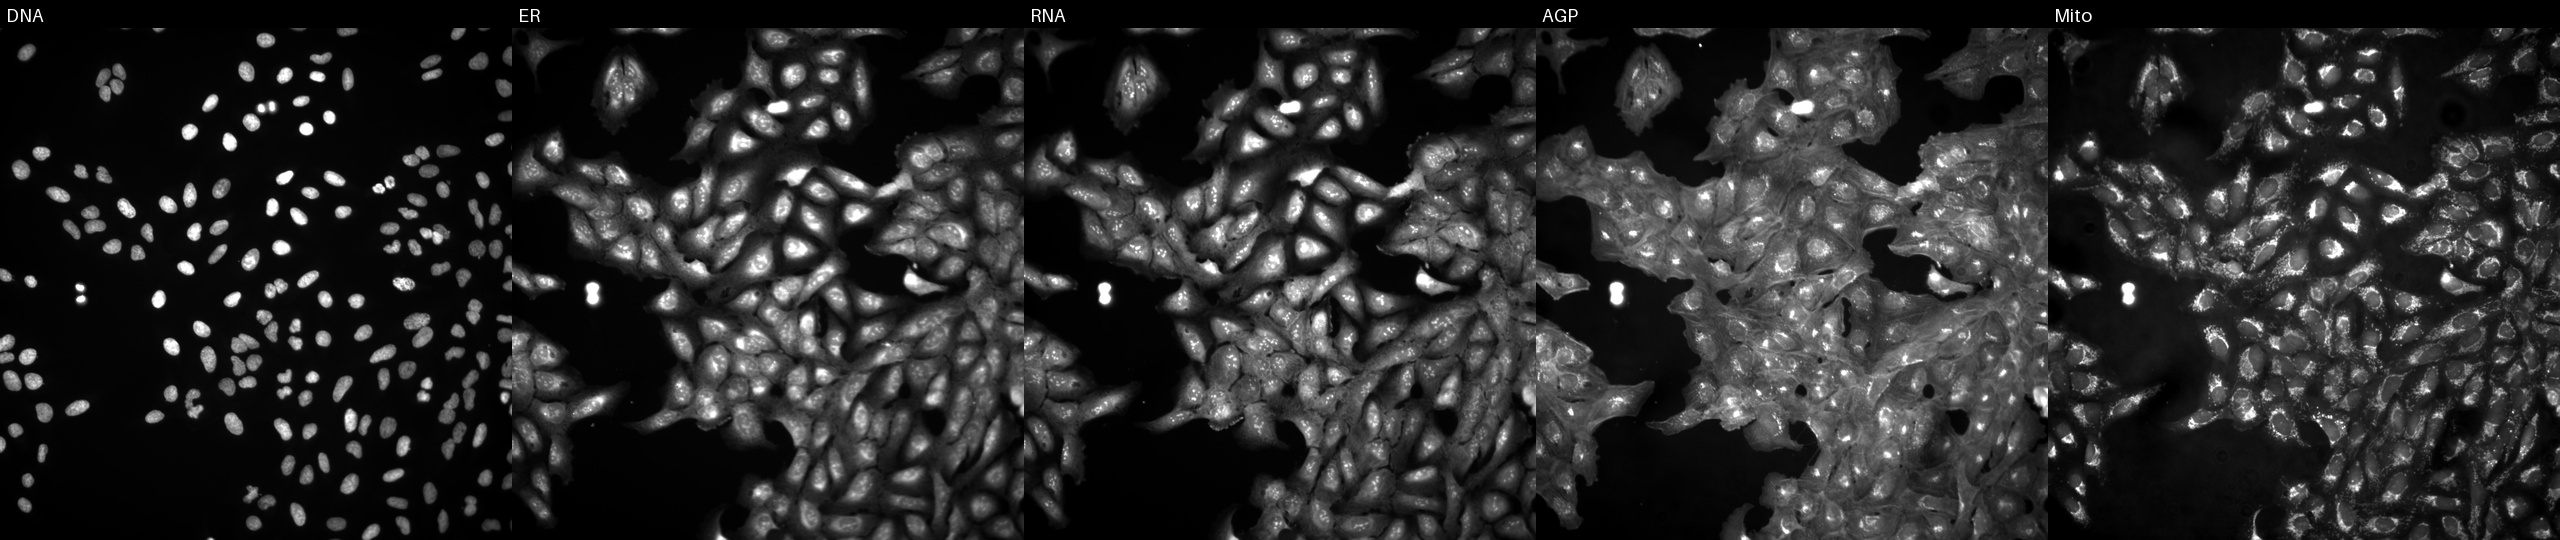
JUMP Cell Painting — ORF plate. U2OS cells untreated (empty-well control) (JUMP id JCP2022_999999). The five panels, left to right, show DNA (nuclei); ER (endoplasmic reticulum); RNA (nucleoli and cytoplasmic RNA); AGP (actin cytoskeleton, Golgi, and plasma membrane); Mito (mitochondria).